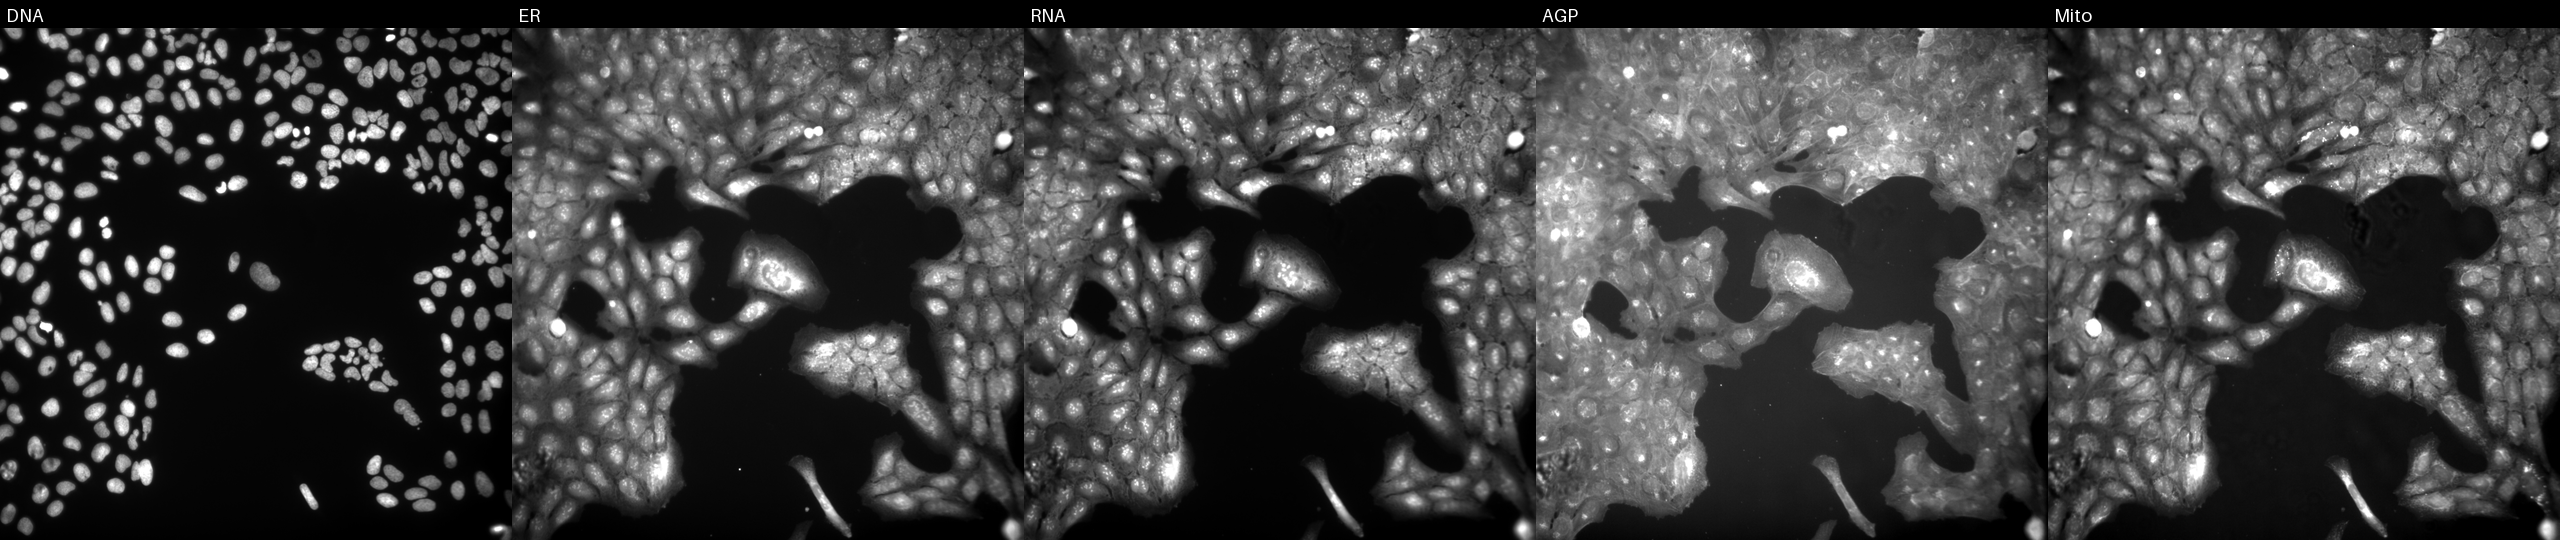
This image strip shows the five Cell Painting channels for a single field of U2OS cells perturbed with a small-molecule compound (InChIKey KOFZYNZFCUIVKJ-UHFFFAOYSA-N) (JUMP id JCP2022_045912). Channels (left→right): DNA, ER, RNA, AGP, and Mito.